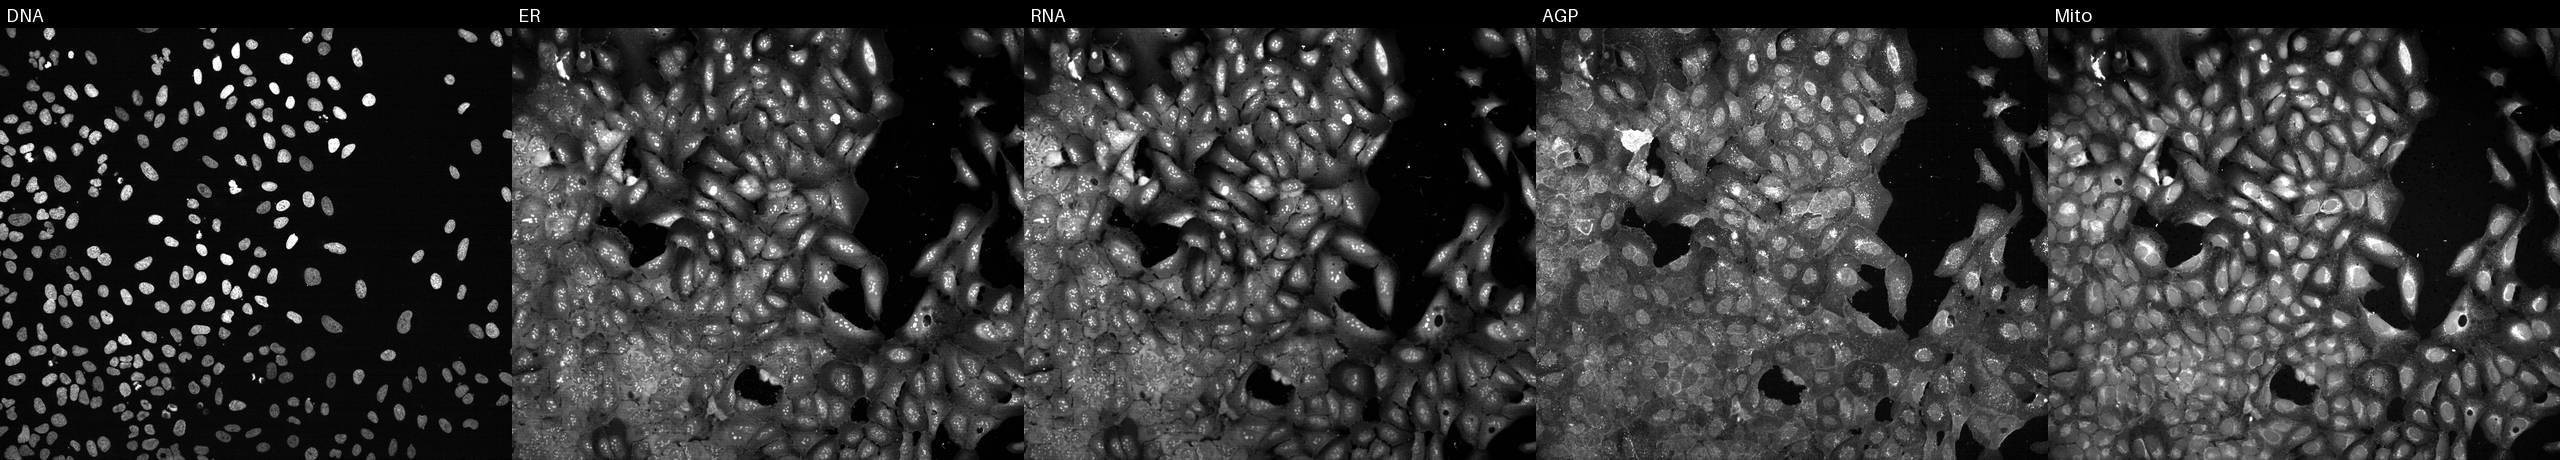
Five-channel Cell Painting image of U2OS cells following CRISPR knockout of GCLC (JUMP id JCP2022_802642). From left to right: DNA, ER, RNA, AGP, and Mito.